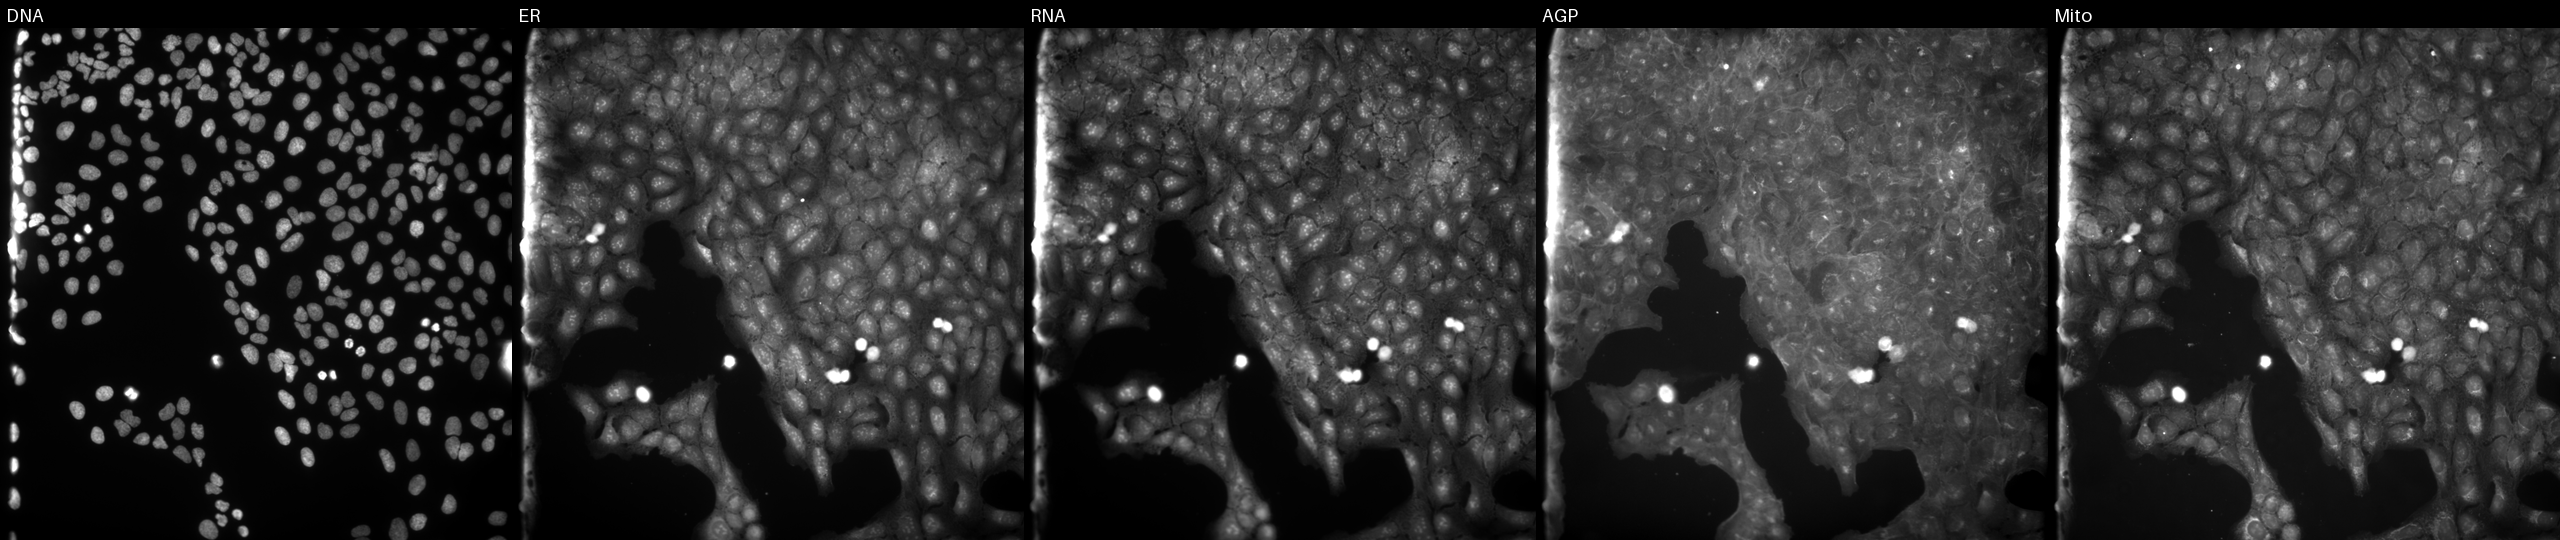
JUMP Cell Painting — COMPOUND plate. U2OS cells perturbed with a small-molecule compound [SMILES: COc1ccc(NC(=O)c2c(NC(=O)c3ccncc3)sc3c2CCC(C(C)(C)C)C3)cc1] (JUMP id JCP2022_003842). Channels (left→right): DNA, ER, RNA, AGP, and Mito.